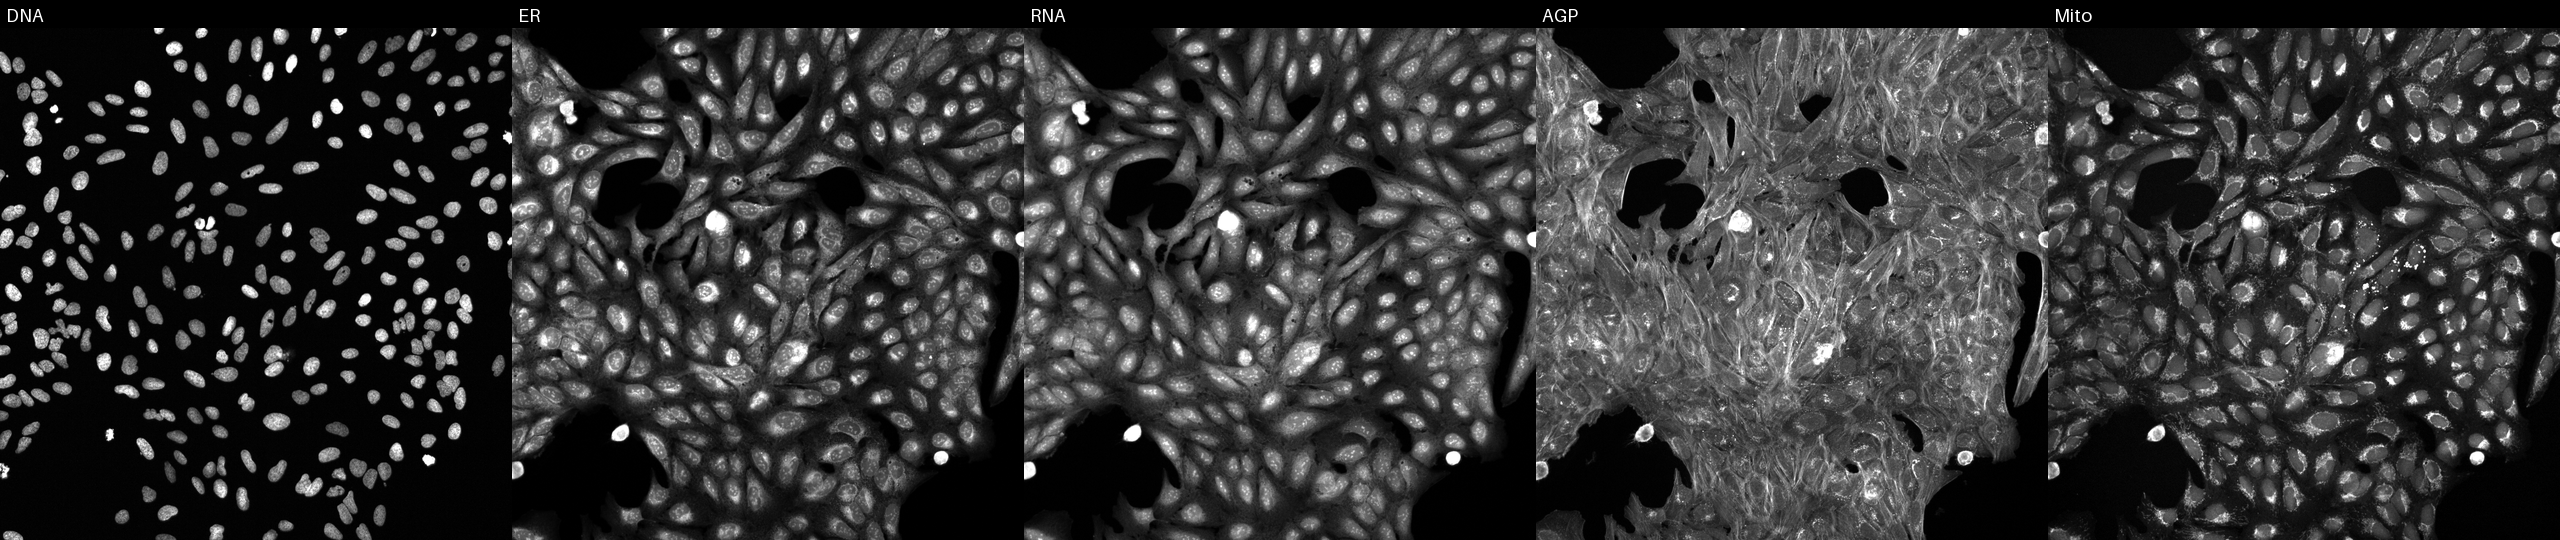
U2OS cells, Cell Painting assay, treated with a small-molecule compound (InChIKey XRVDGNKRPOAQTN-UHFFFAOYSA-N) [SMILES: CC(C)Oc1ccc(-c2nc(-c3cccc4c3CCC4NCCO)no2)cc1C#N]. From left to right: Hoechst 33342, concanavalin A, SYTO 14, phalloidin and WGA, MitoTracker. Each panel is percentile-stretched 16-bit fluorescence.